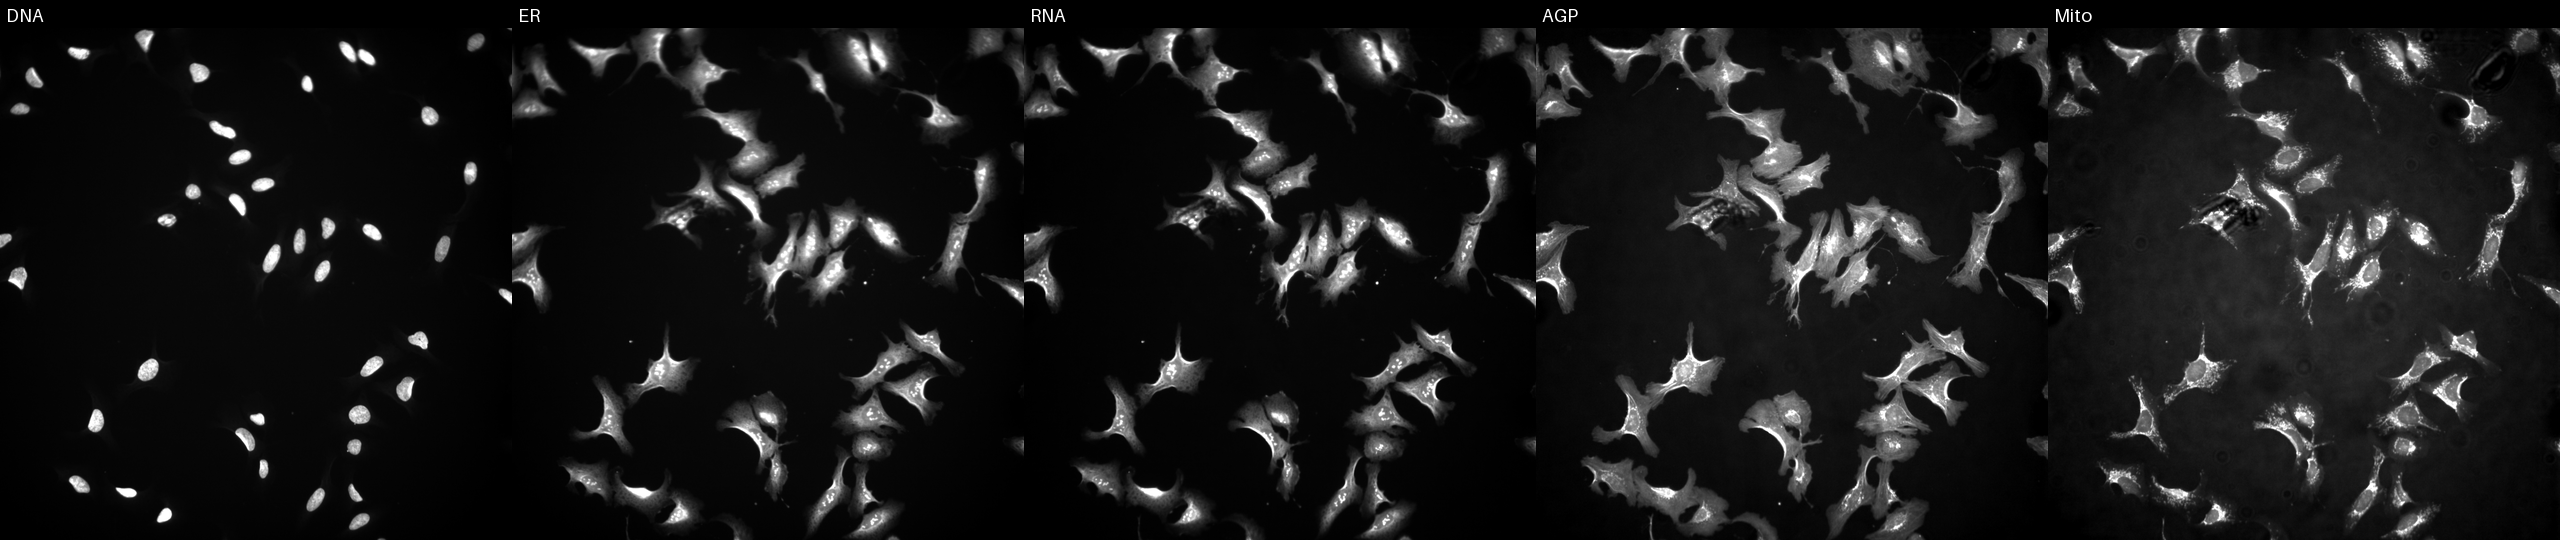
JUMP Cell Painting — ORF plate. U2OS cells overexpressing GATA3 via ORF transduction (JUMP id JCP2022_914425). From left to right: DNA (nuclei); ER (endoplasmic reticulum); RNA (nucleoli and cytoplasmic RNA); AGP (actin cytoskeleton, Golgi, and plasma membrane); Mito (mitochondria).